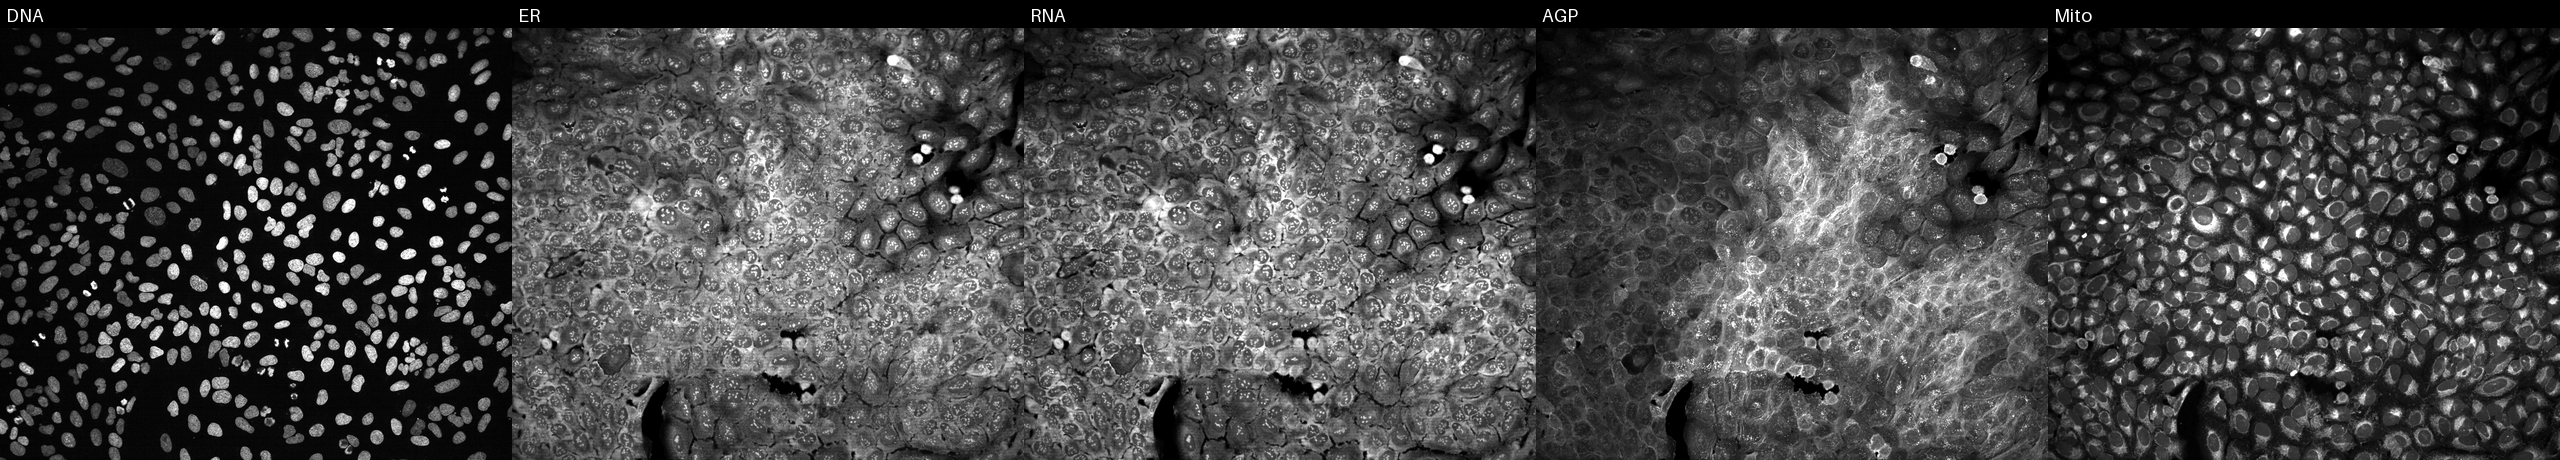
From left to right: DNA (nuclei); ER (endoplasmic reticulum); RNA (nucleoli and cytoplasmic RNA); AGP (actin cytoskeleton, Golgi, and plasma membrane); Mito (mitochondria). U2OS osteosarcoma cells CRISPR-edited to disrupt ADAM20. Cell Painting assay, JUMP-CP dataset.